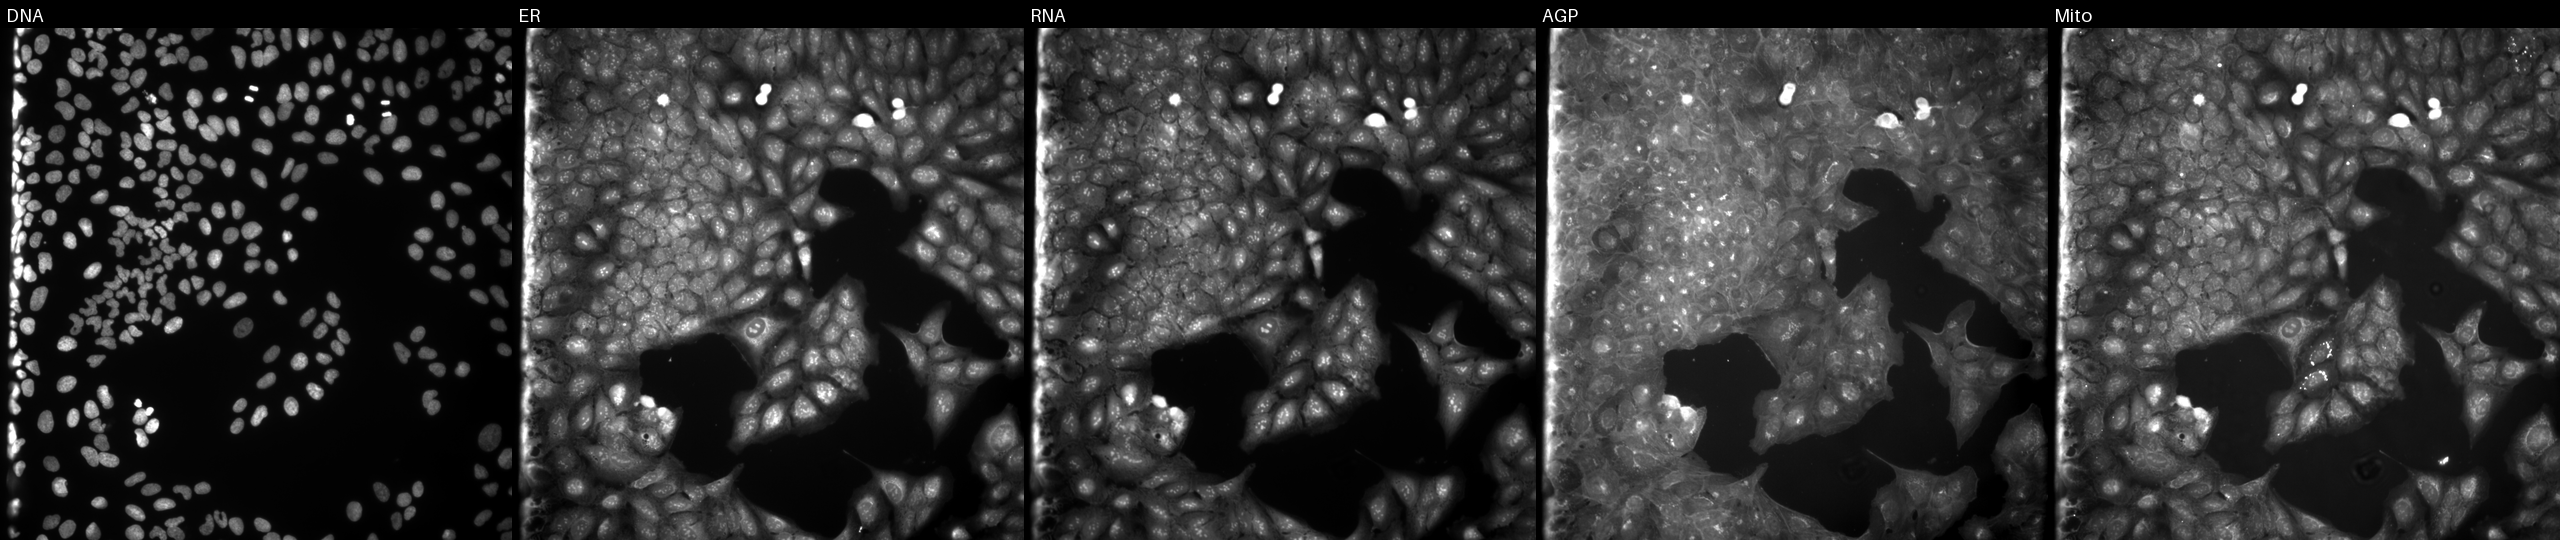
This image strip shows the five Cell Painting channels for a single field of U2OS cells treated with a small-molecule compound (InChIKey RGLCSVSNNAHOSL-UHFFFAOYSA-N) (JUMP id JCP2022_078201). Panels show, left to right, Hoechst 33342, concanavalin A, SYTO 14, phalloidin and WGA, MitoTracker.